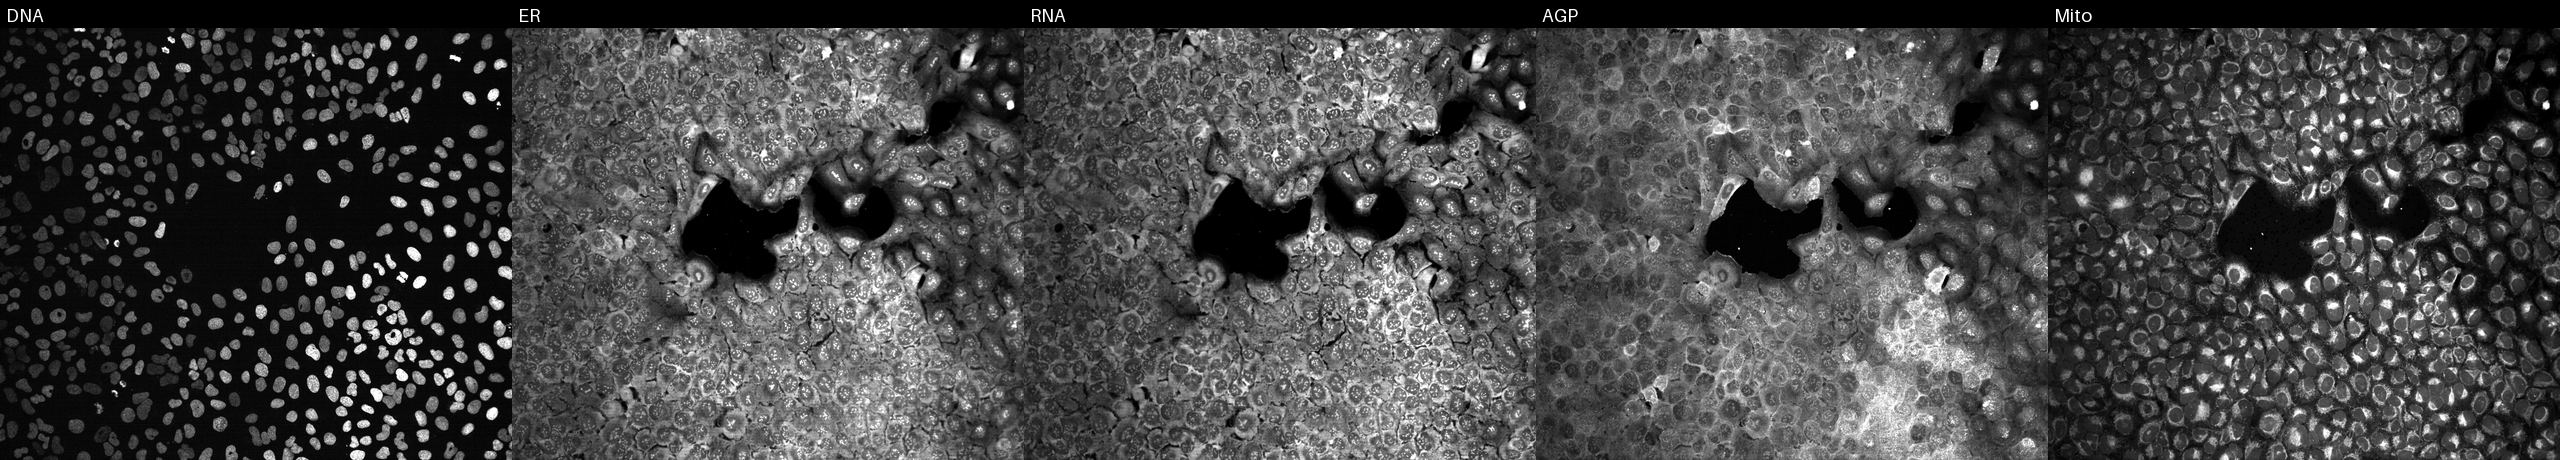
JUMP Cell Painting — CRISPR plate. U2OS cells with KDELR3 knocked out by CRISPR (JUMP id JCP2022_803639). Channels (left→right): DNA, ER, RNA, AGP, and Mito. Source 13, plate CP-CC9-R4-03, well F04.